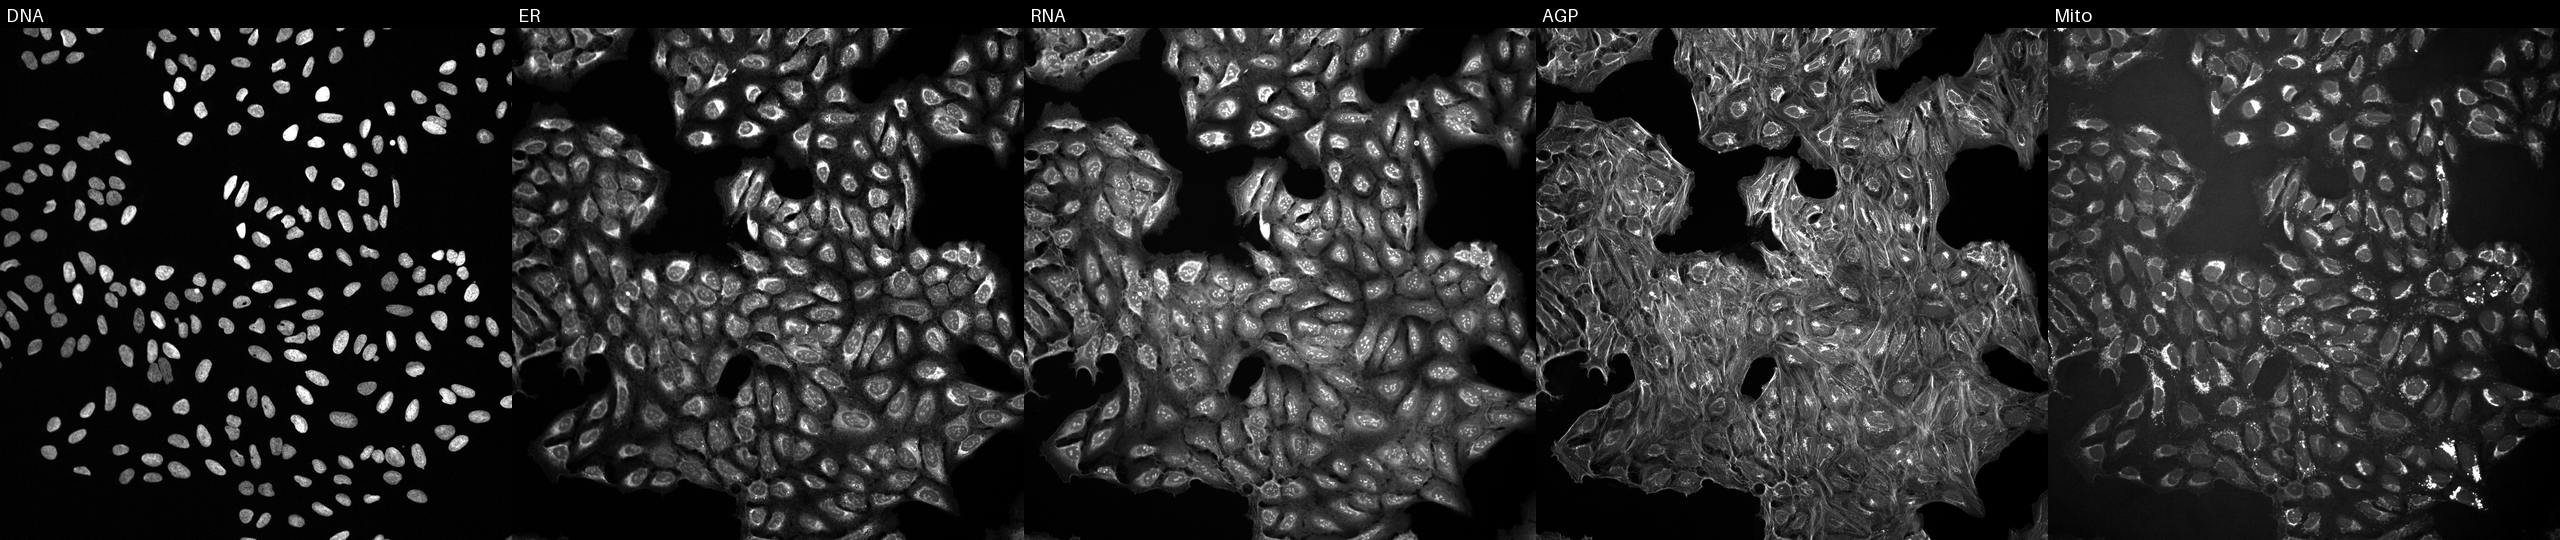
U2OS cells, Cell Painting assay, treated with DMSO vehicle only (negative control) (JUMP id JCP2022_033924). Channels (left→right): DNA (nuclei); ER (endoplasmic reticulum); RNA (nucleoli and cytoplasmic RNA); AGP (actin cytoskeleton, Golgi, and plasma membrane); Mito (mitochondria). Each panel is percentile-stretched 16-bit fluorescence. Source 10, plate Dest210531-152324, well A02.